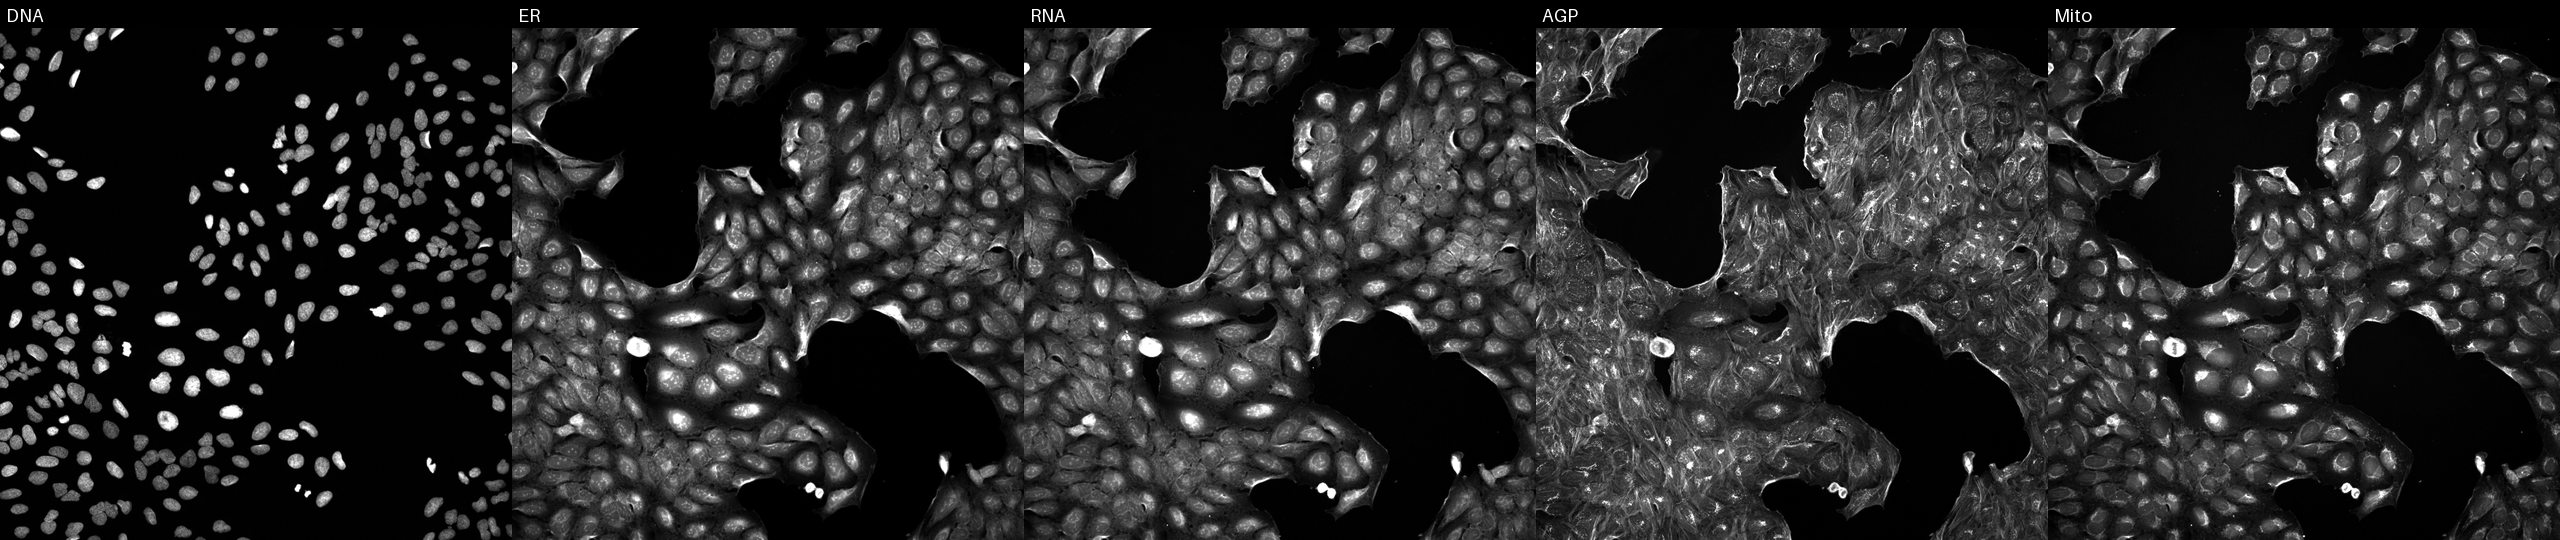
JUMP Cell Painting — COMPOUND plate. U2OS cells perturbed with a small-molecule compound (InChIKey TZFXXOHALJGFRV-UHFFFAOYSA-N) [SMILES: CC(C)CNC(=O)c1ccccc1NC(=O)CN(c1ccc2c(c1)OCCO2)S(C)(=O)=O]. Channels (left→right): DNA, ER, RNA, AGP, and Mito. Source 5, plate APTJUM105, well K03.